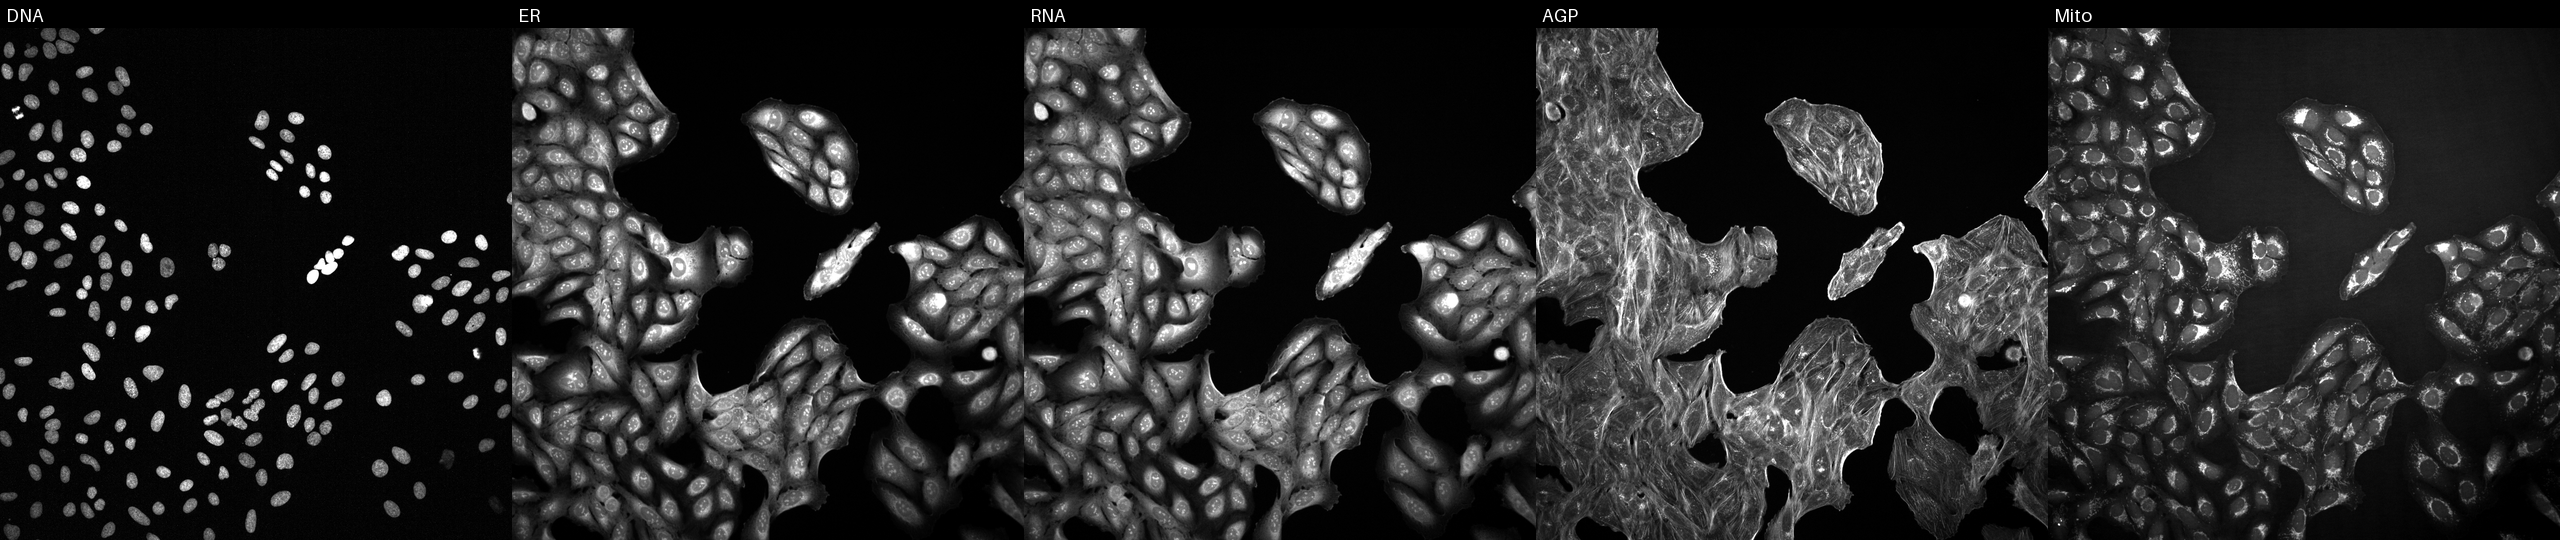
JUMP Cell Painting — COMPOUND plate. U2OS cells perturbed with a small-molecule compound (InChIKey UFZRXETXYZOIIB-UHFFFAOYSA-N) (JUMP id JCP2022_088962). The five panels, left to right, show DNA (nuclei); ER (endoplasmic reticulum); RNA (nucleoli and cytoplasmic RNA); AGP (actin cytoskeleton, Golgi, and plasma membrane); Mito (mitochondria).